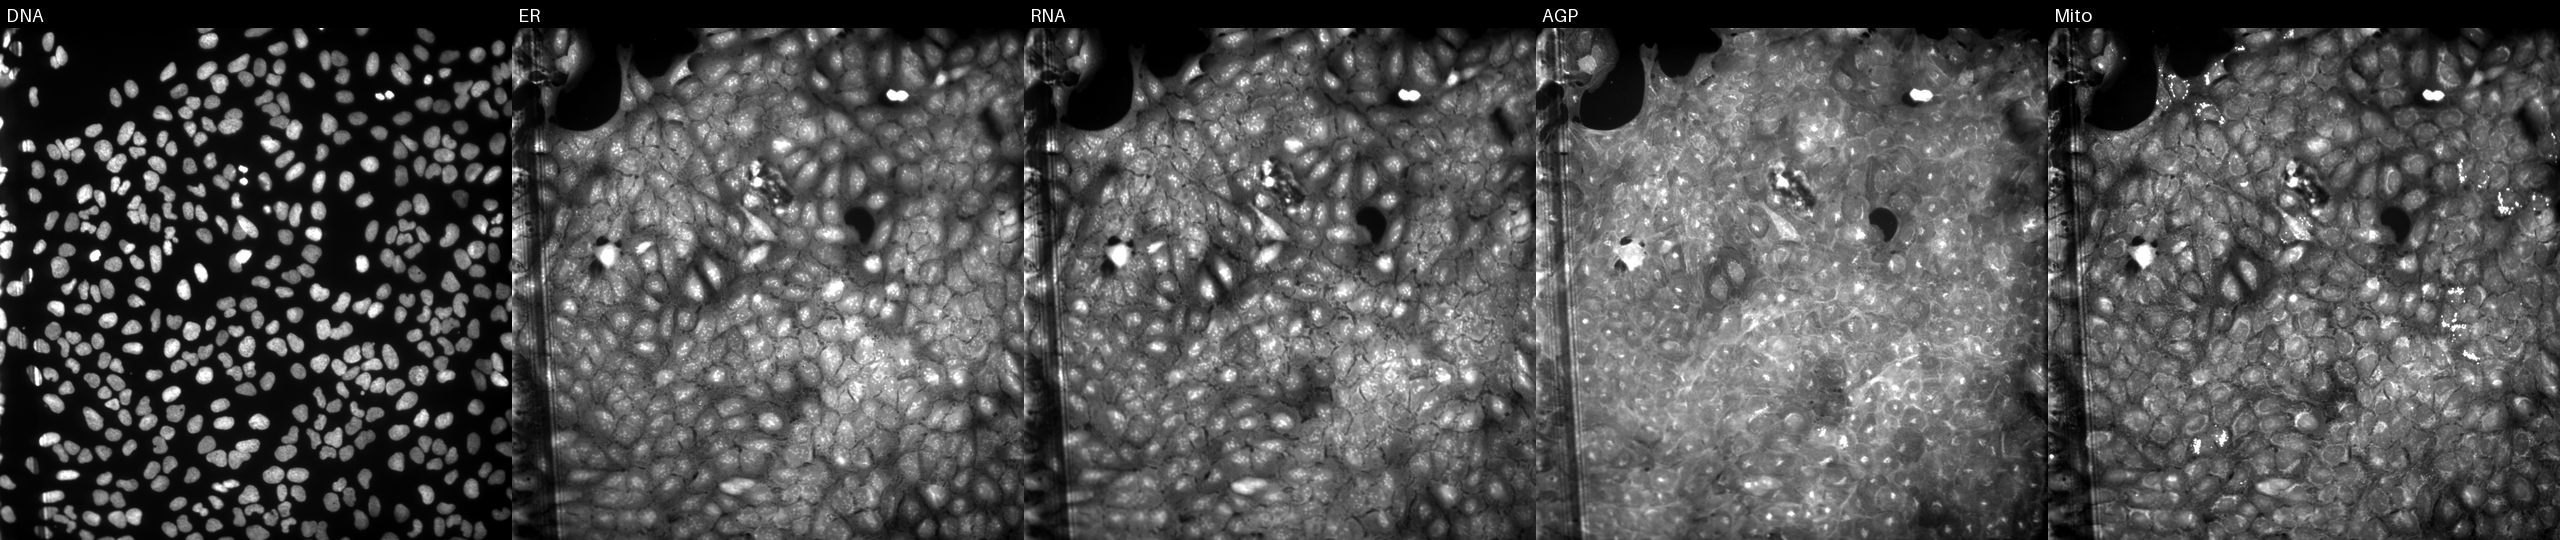
High-content fluorescence microscopy (Cell Painting). Cell line: U2OS. Perturbation: exposed to a small-molecule compound (InChIKey AUIXSRCNKFUMFR-UHFFFAOYSA-N) (JUMP id JCP2022_003929). The five panels, left to right, show Hoechst 33342, concanavalin A, SYTO 14, phalloidin and WGA, MitoTracker.